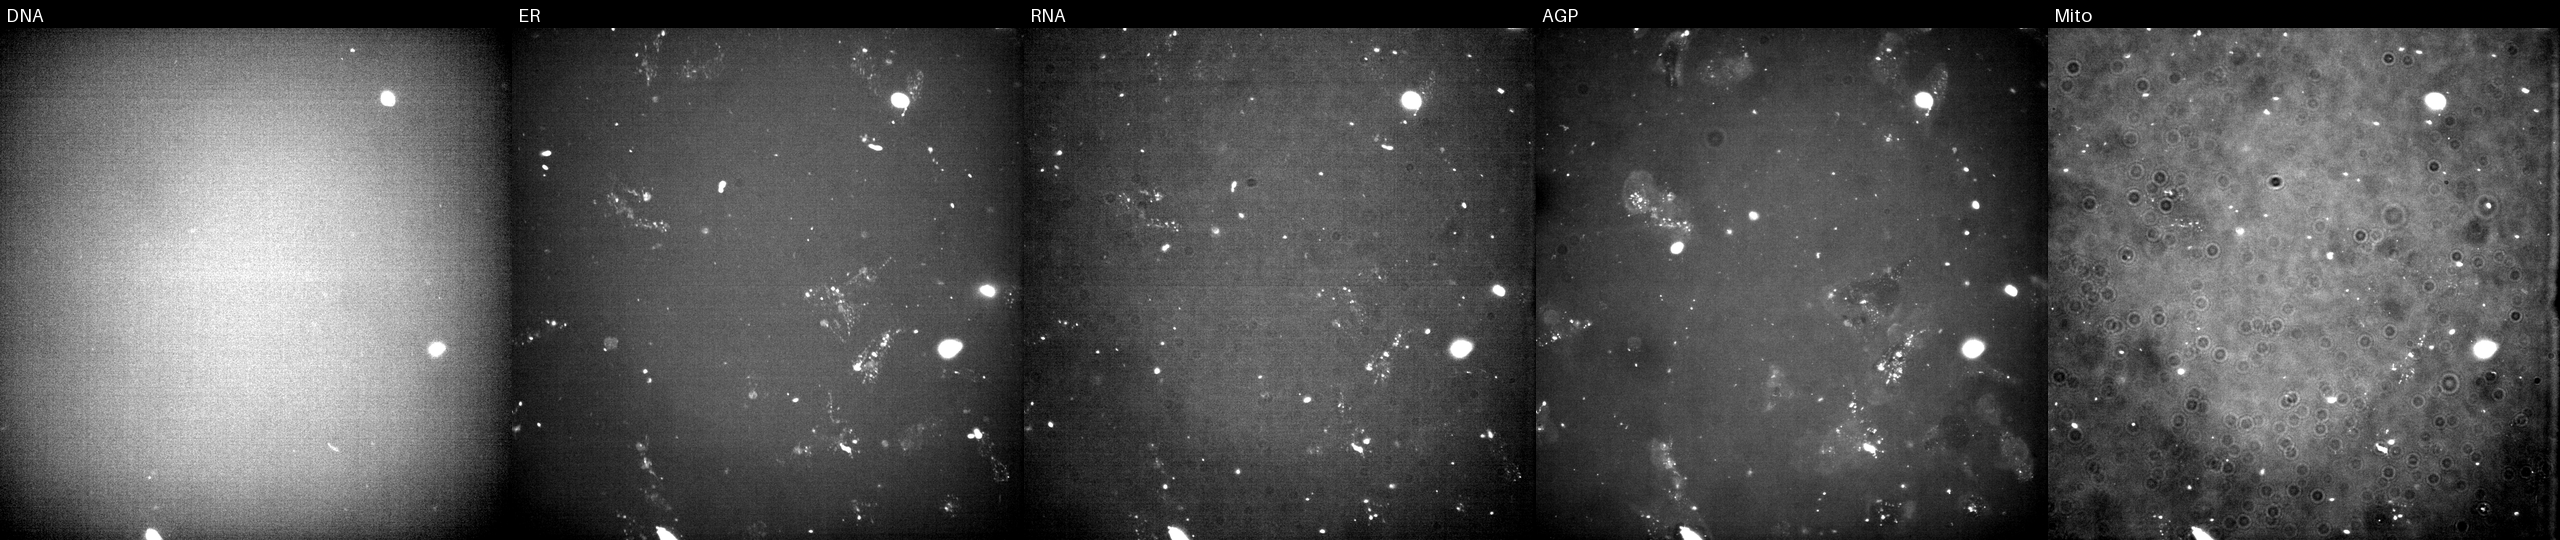
Five-channel Cell Painting image of U2OS cells exposed to a small-molecule compound. Channels (left→right): DNA (nuclei); ER (endoplasmic reticulum); RNA (nucleoli and cytoplasmic RNA); AGP (actin cytoskeleton, Golgi, and plasma membrane); Mito (mitochondria).